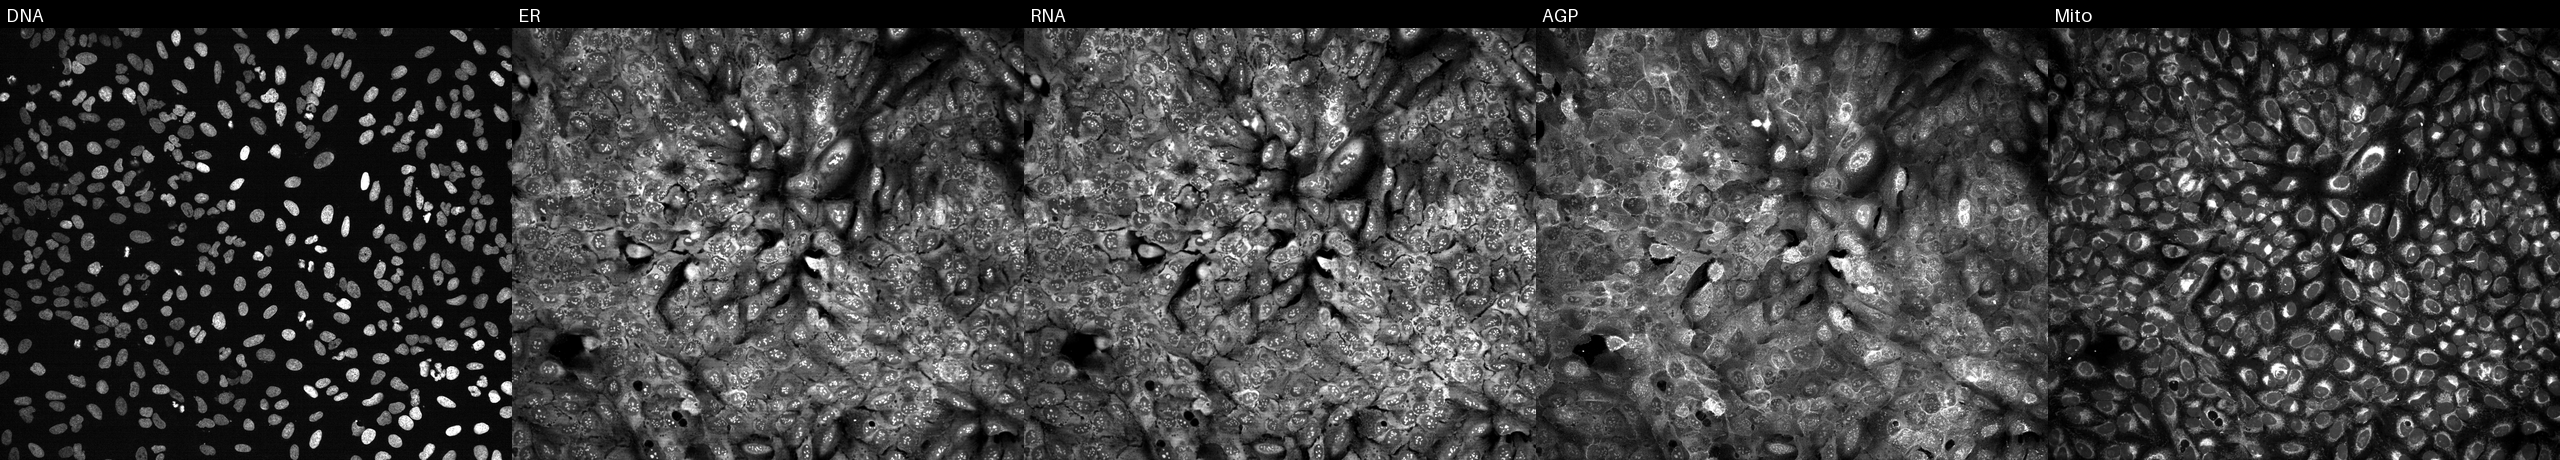
JUMP Cell Painting — CRISPR plate. U2OS cells CRISPR-edited to disrupt PIPOX. From left to right: DNA (nuclei); ER (endoplasmic reticulum); RNA (nucleoli and cytoplasmic RNA); AGP (actin cytoskeleton, Golgi, and plasma membrane); Mito (mitochondria).